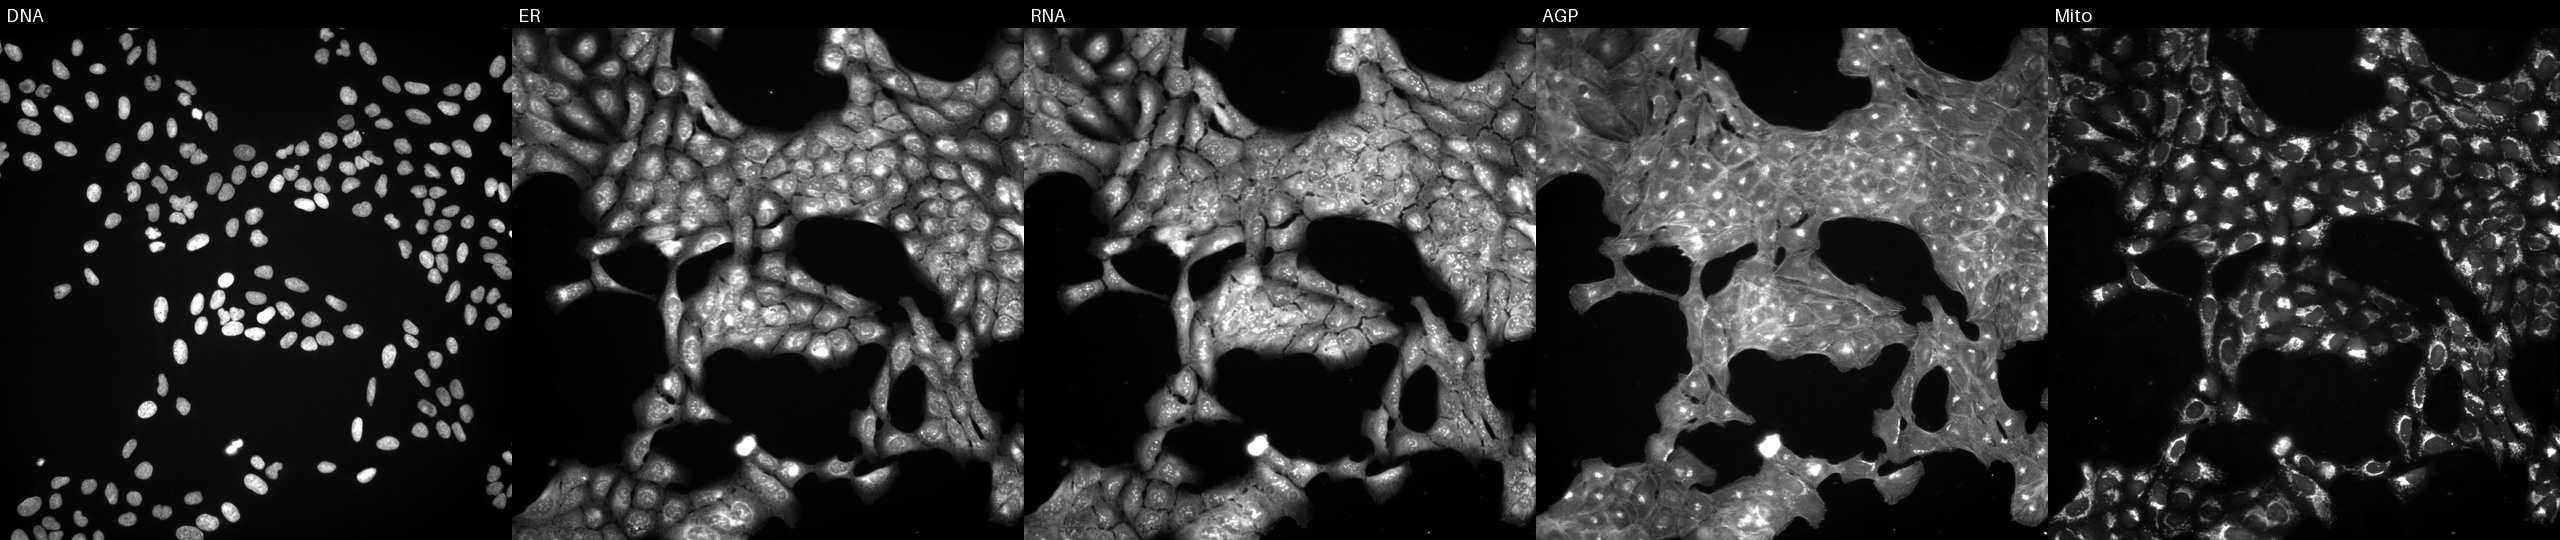
Five-channel Cell Painting image of U2OS cells perturbed with a small-molecule compound (InChIKey PTMQSPMAUCWKPK-UHFFFAOYSA-N) [SMILES: O=C(COC(=O)CC1CC2CCC1C2)NC(=O)NCc1ccco1]. Panels show, left to right, Hoechst 33342, concanavalin A, SYTO 14, phalloidin and WGA, MitoTracker. Source 3, plate BR5867b3, well F12.